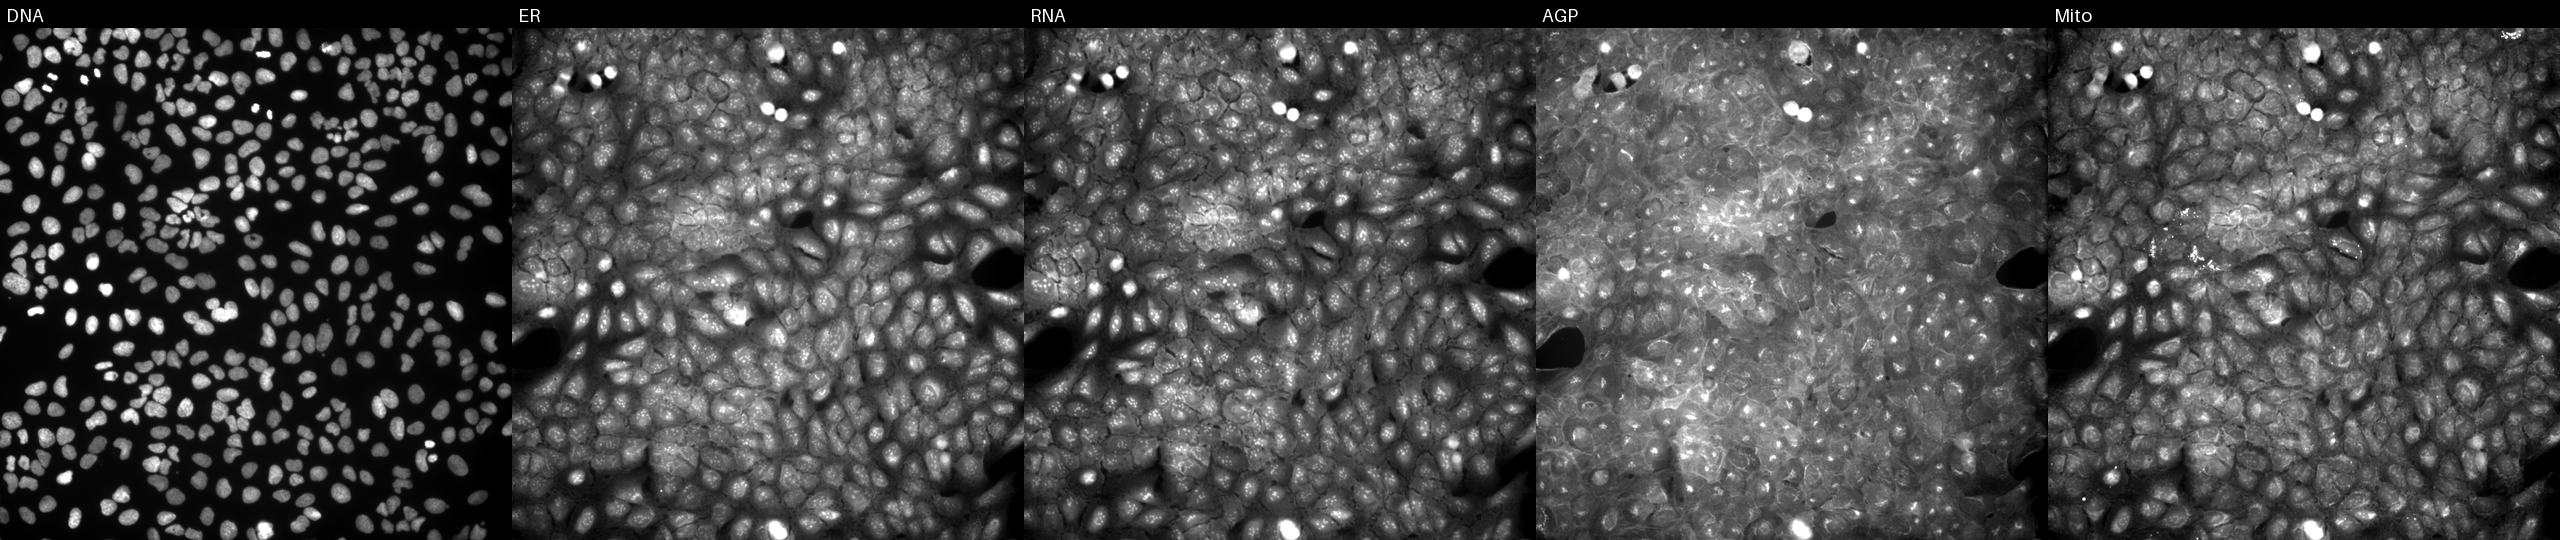
This image strip shows the five Cell Painting channels for a single field of U2OS cells treated with a small-molecule compound (InChIKey OCRSRPWBCHJNCV-UHFFFAOYSA-N) (JUMP id JCP2022_062951). The five panels, left to right, show DNA, ER, RNA, AGP, and Mito. Source 9, plate GR00003381, well J30.